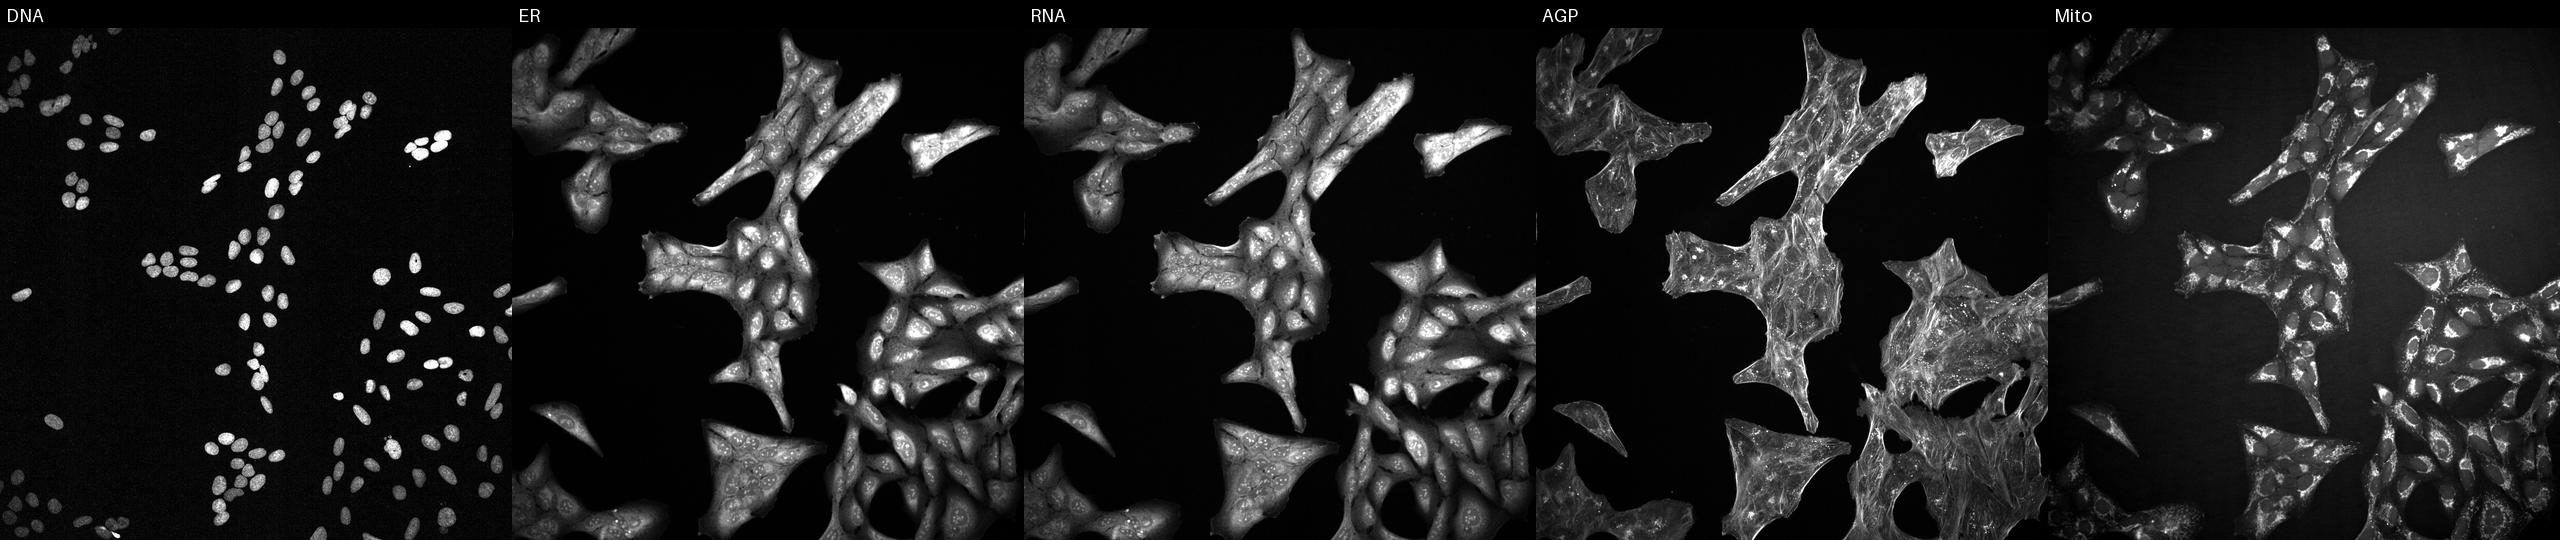
Panels show, left to right, DNA (nuclei); ER (endoplasmic reticulum); RNA (nucleoli and cytoplasmic RNA); AGP (actin cytoskeleton, Golgi, and plasma membrane); Mito (mitochondria). U2OS osteosarcoma cells treated with a small-molecule compound. Cell Painting assay, JUMP-CP dataset.